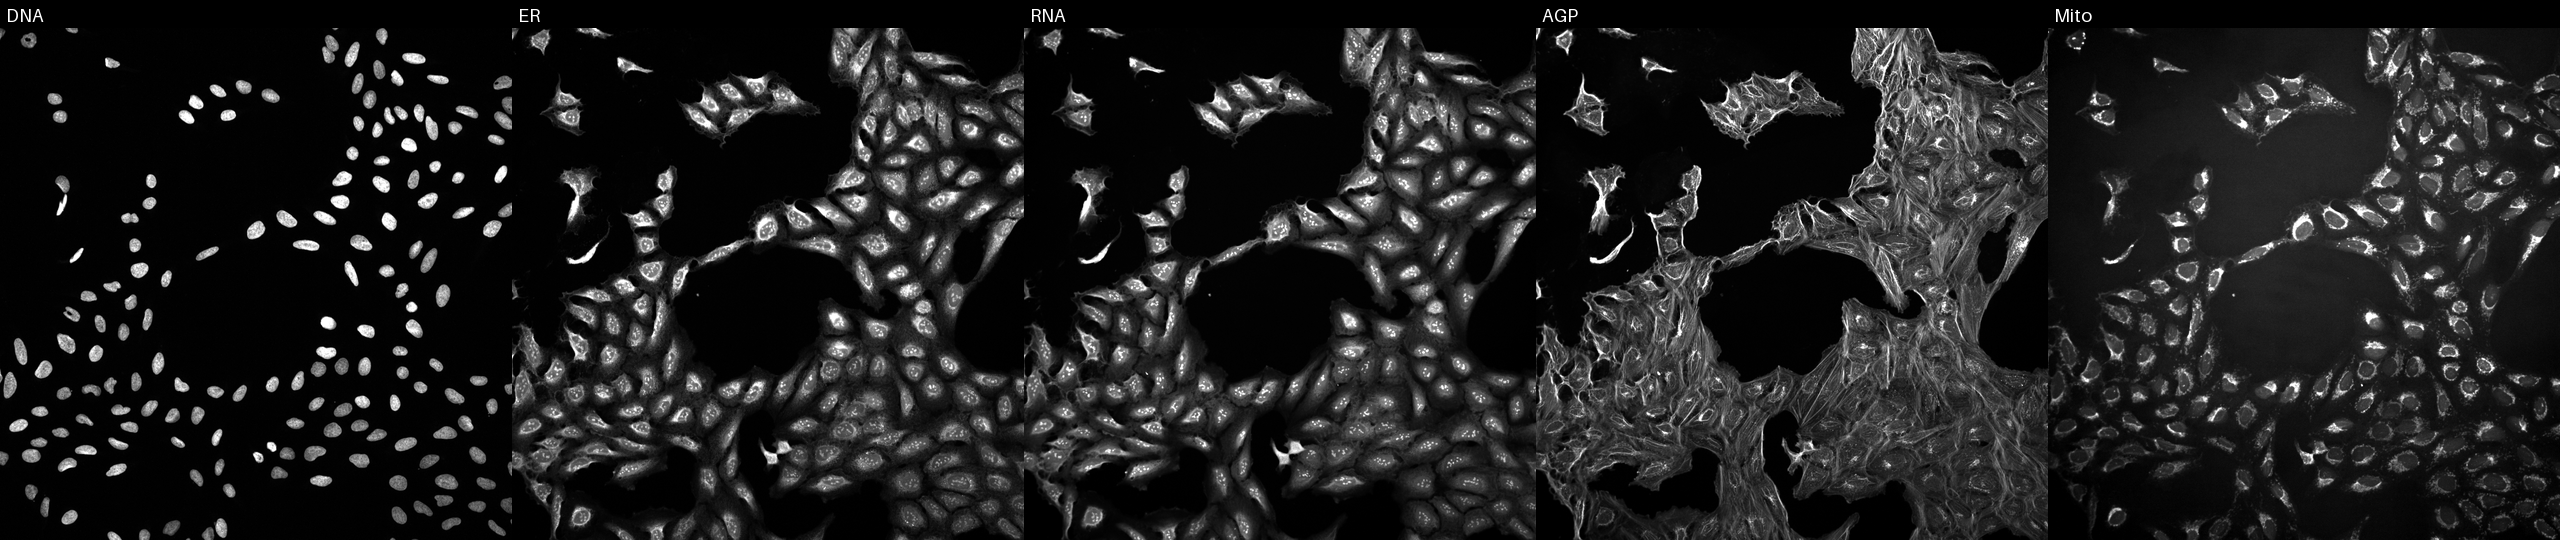
The five panels, left to right, show DNA (nuclei); ER (endoplasmic reticulum); RNA (nucleoli and cytoplasmic RNA); AGP (actin cytoskeleton, Golgi, and plasma membrane); Mito (mitochondria). U2OS osteosarcoma cells exposed to a small-molecule compound (InChIKey DSLRVRBSNLHVBH-UHFFFAOYSA-N) [SMILES: OCc1ccc(CO)o1] (JUMP id JCP2022_017914). Cell Painting assay, JUMP-CP dataset.